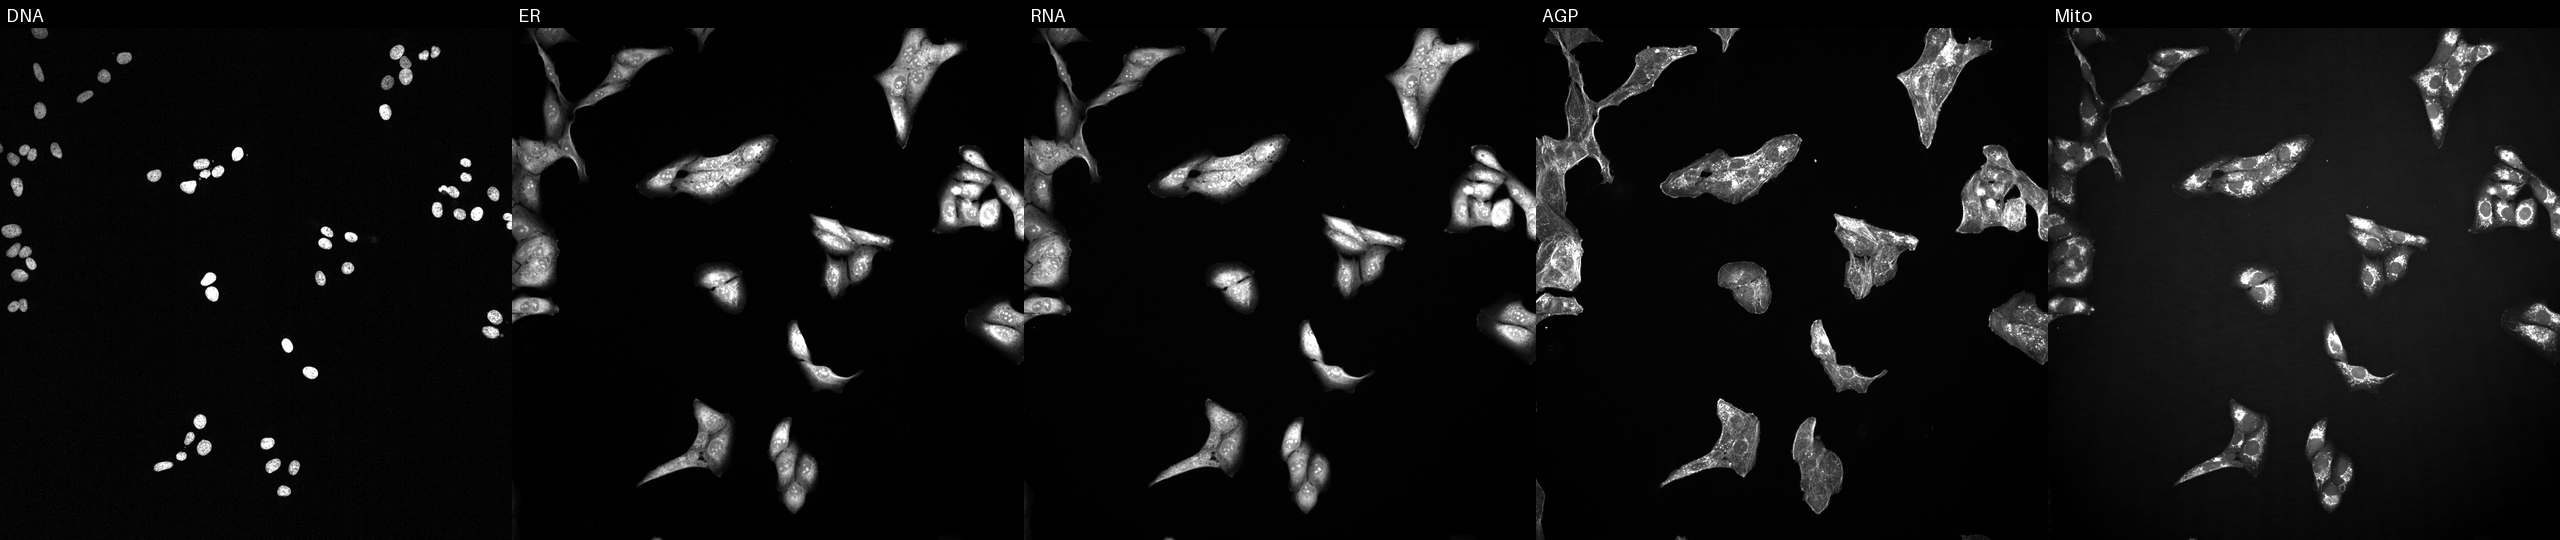
Five-channel Cell Painting image of U2OS cells treated with a small-molecule compound (InChIKey KUUJEXLRLIPQQJ-UHFFFAOYSA-N) (JUMP id JCP2022_047143). Panels show, left to right, DNA, ER, RNA, AGP, and Mito.